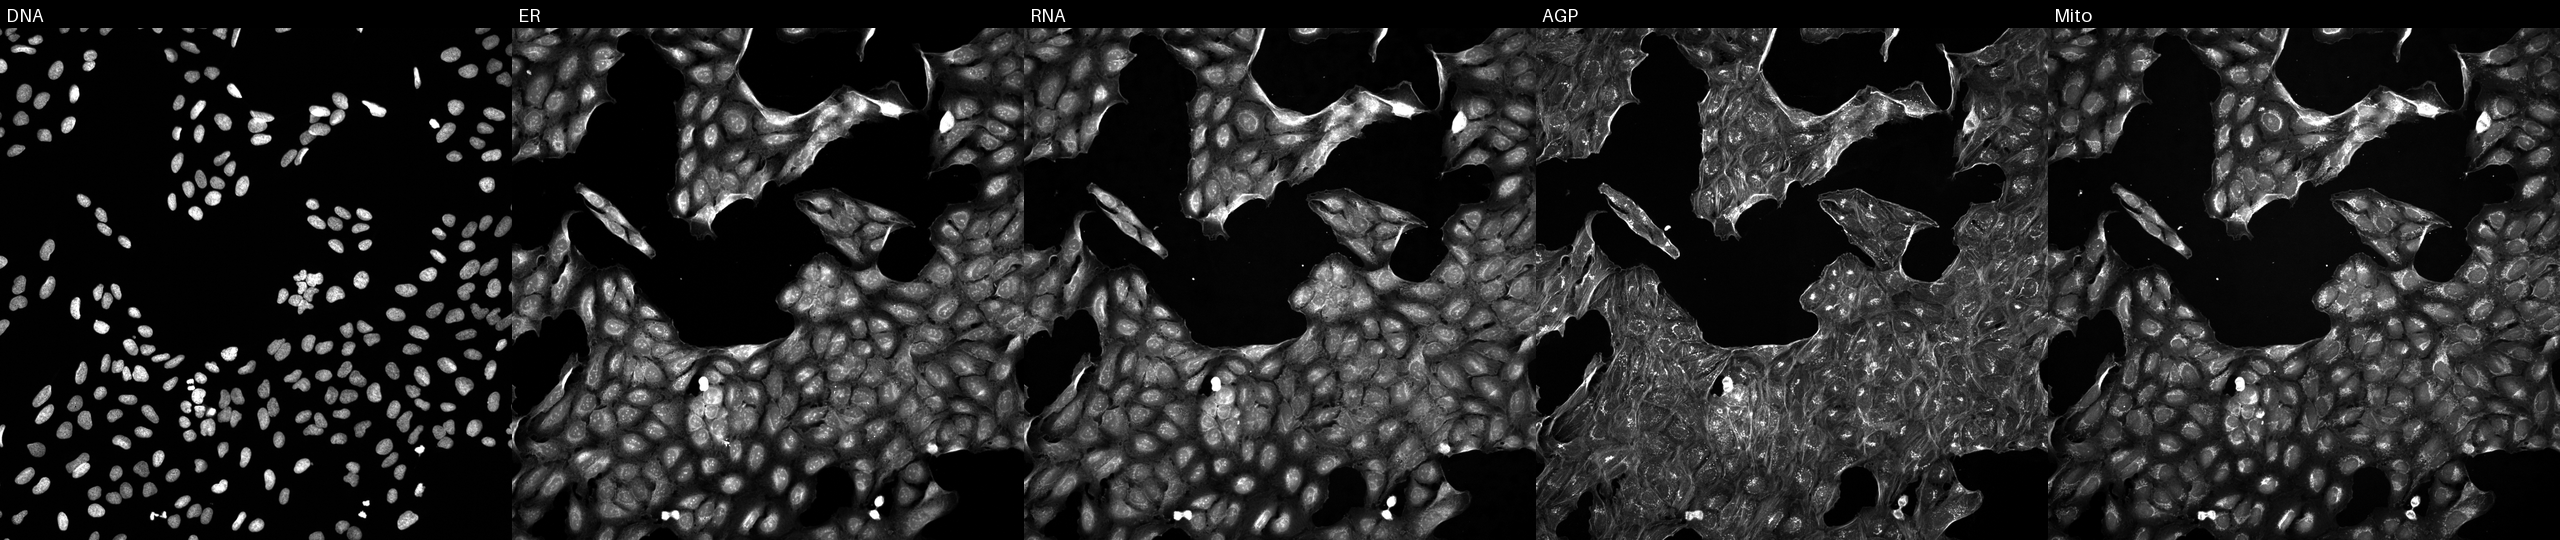
Five-channel Cell Painting image of U2OS cells treated with a small-molecule compound (InChIKey BJNIKOJYKCZYSG-UHFFFAOYSA-N) (JUMP id JCP2022_006764). From left to right: Hoechst 33342, concanavalin A, SYTO 14, phalloidin and WGA, MitoTracker.